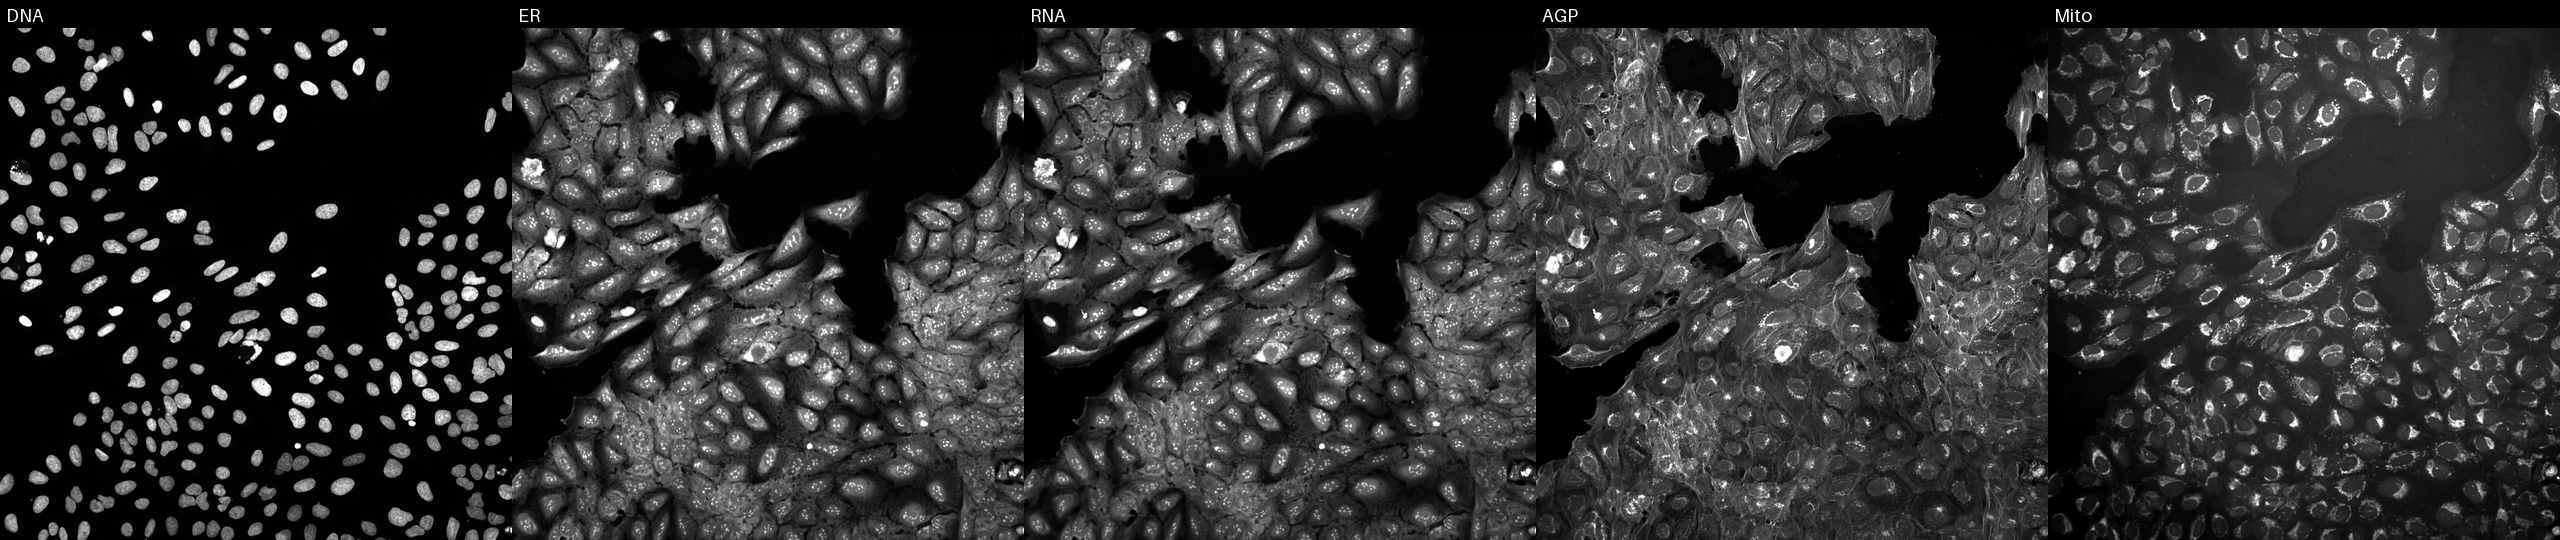
JUMP Cell Painting — COMPOUND plate. U2OS cells exposed to a small-molecule compound (InChIKey HDCUYHNWGSATQA-UHFFFAOYSA-N) (JUMP id JCP2022_029445). Panels show, left to right, Hoechst 33342, concanavalin A, SYTO 14, phalloidin and WGA, MitoTracker.